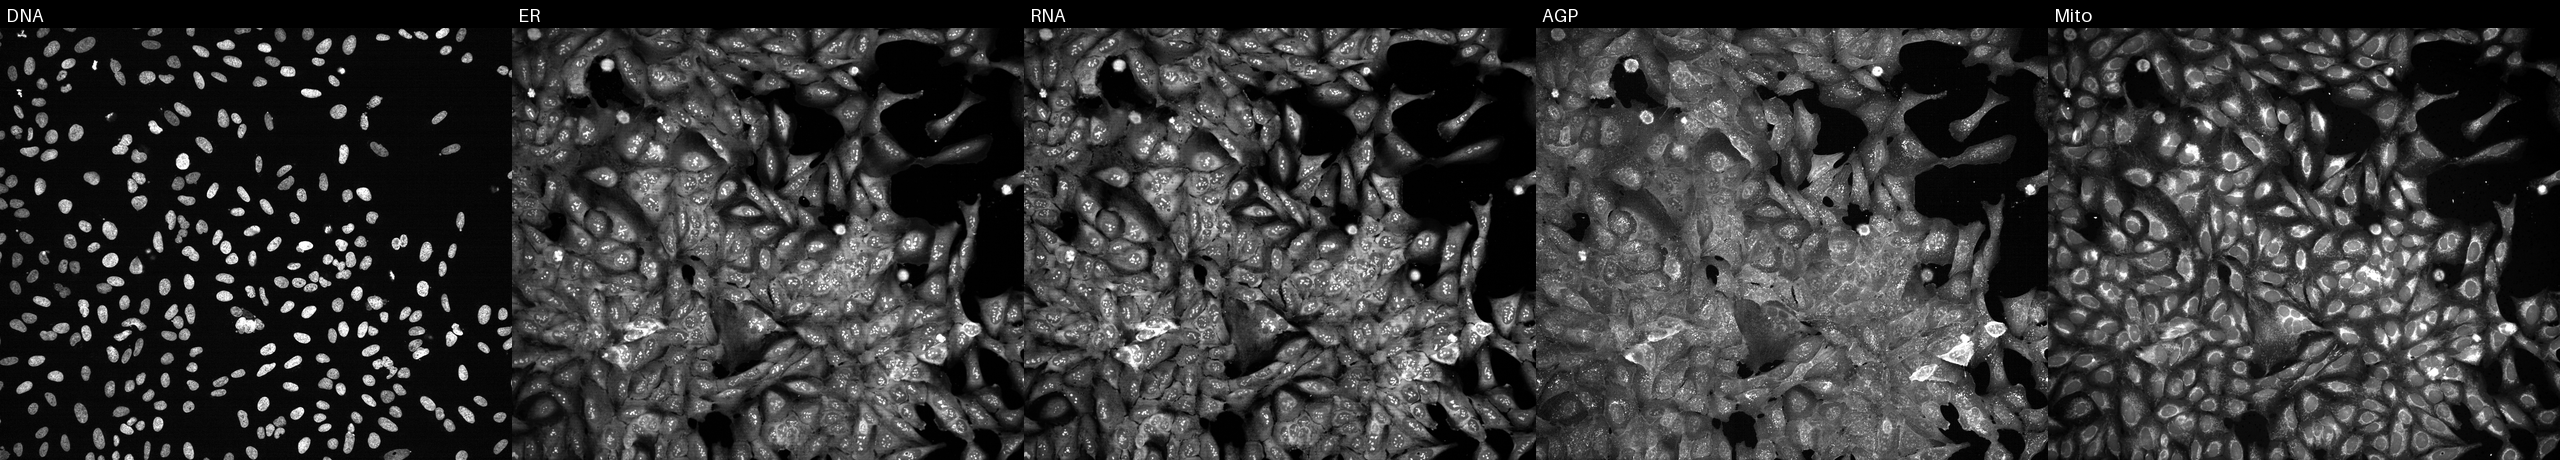
High-content fluorescence microscopy (Cell Painting). Cell line: U2OS. Perturbation: CRISPR-edited to disrupt TNPO1. From left to right: DNA, ER, RNA, AGP, and Mito. Source 13, plate CP-CC9-R5-01, well K10.